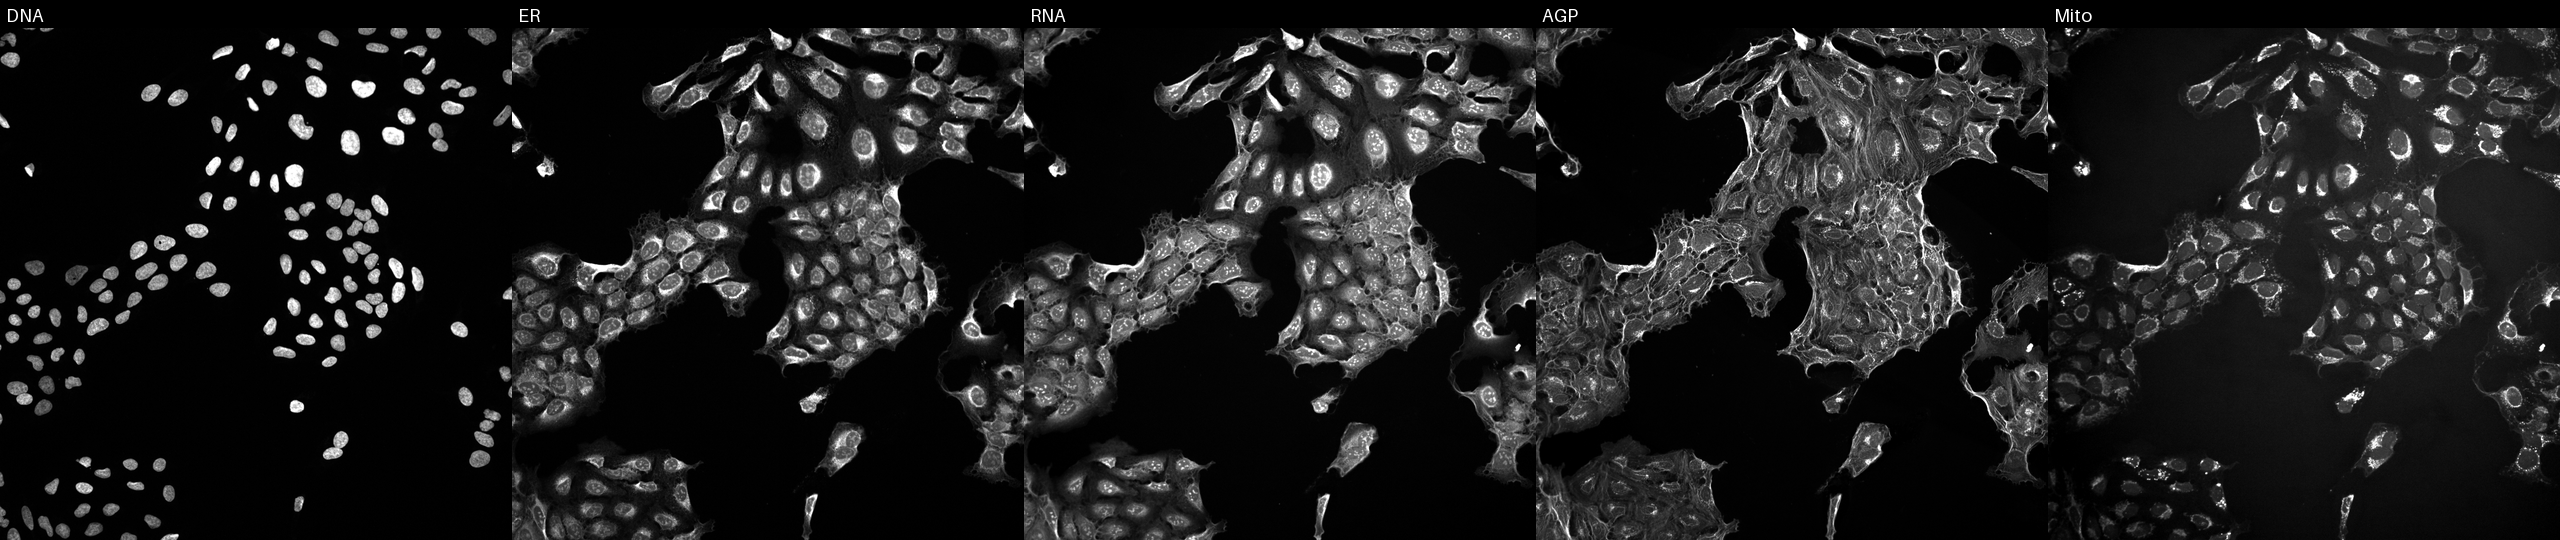
Panels show, left to right, DNA, ER, RNA, AGP, and Mito. U2OS osteosarcoma cells untreated (empty-well control). Cell Painting assay, JUMP-CP dataset. Source 10, plate Dest210531-152324, well O05.